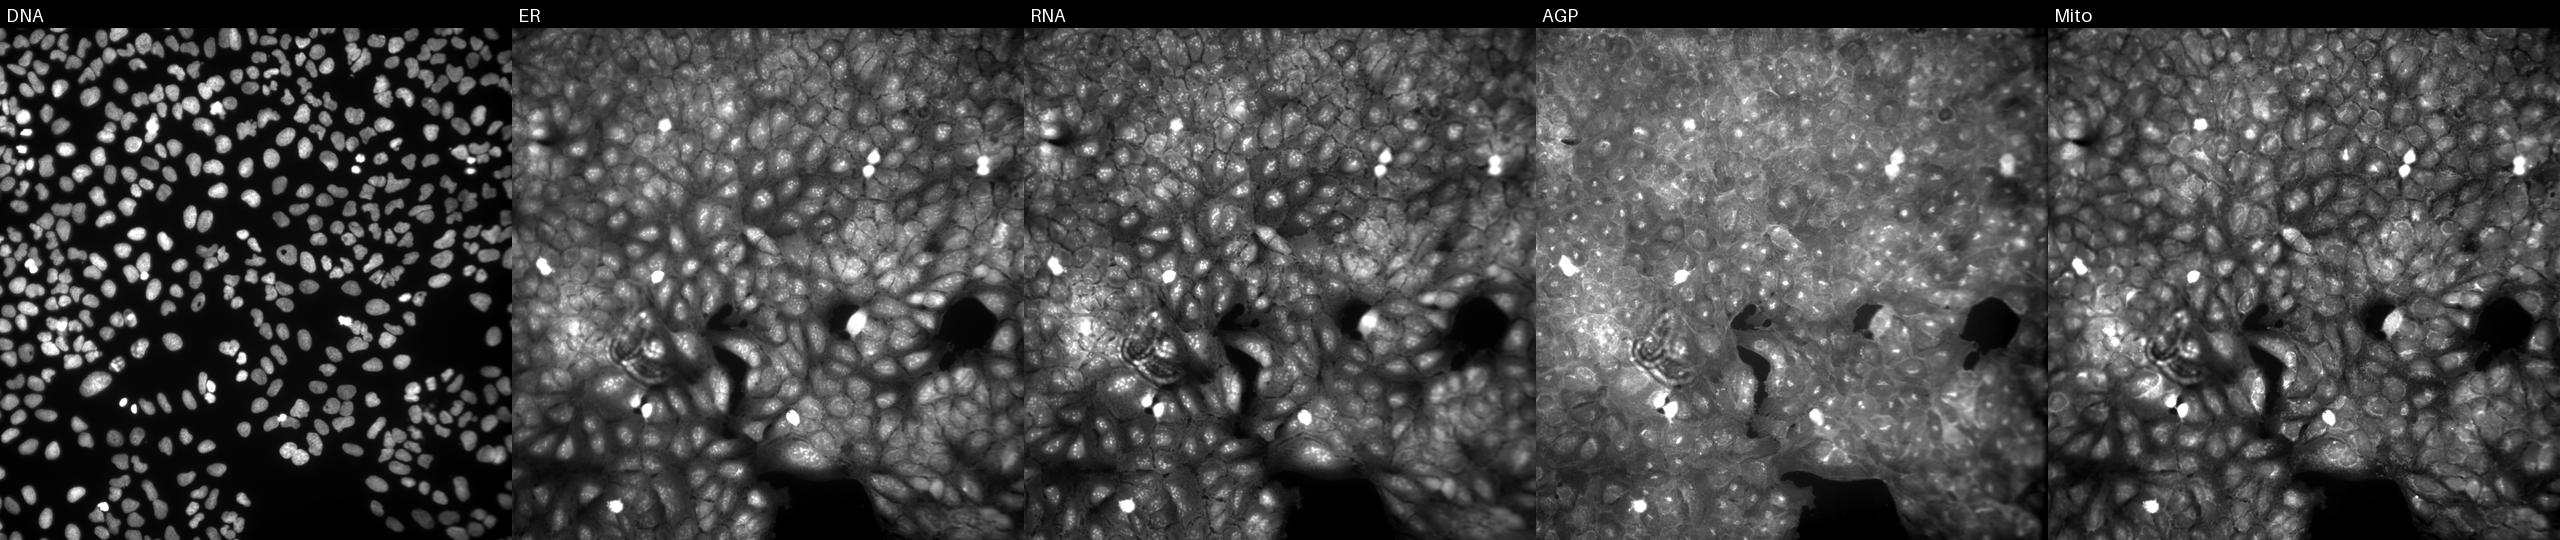
U2OS cells, Cell Painting assay, exposed to a small-molecule compound (InChIKey VSTMZIFFRIBEKE-UHFFFAOYSA-N) [SMILES: O=C(Oc1ccc(C(=S)N2CCOCC2)cc1)c1ccc(Cl)cc1]. Channels (left→right): Hoechst 33342, concanavalin A, SYTO 14, phalloidin and WGA, MitoTracker. Each panel is percentile-stretched 16-bit fluorescence.